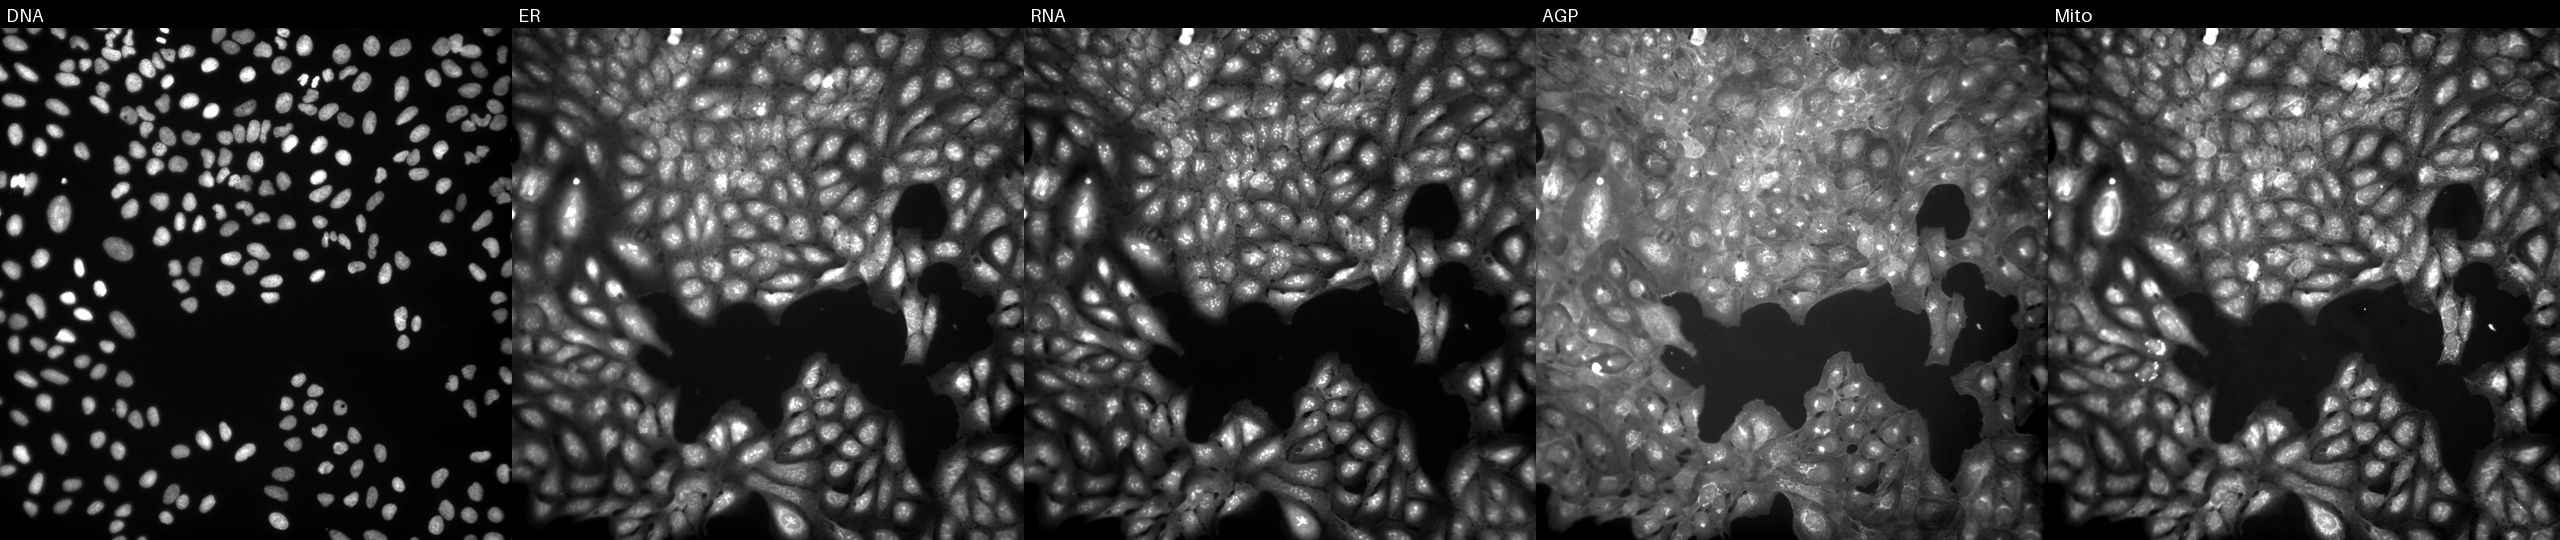
U2OS cells, Cell Painting assay, perturbed with a small-molecule compound (InChIKey LPWMNVUHMXXHEQ-UHFFFAOYSA-N) (JUMP id JCP2022_050977). The five panels, left to right, show DNA (nuclei); ER (endoplasmic reticulum); RNA (nucleoli and cytoplasmic RNA); AGP (actin cytoskeleton, Golgi, and plasma membrane); Mito (mitochondria). Each panel is percentile-stretched 16-bit fluorescence.